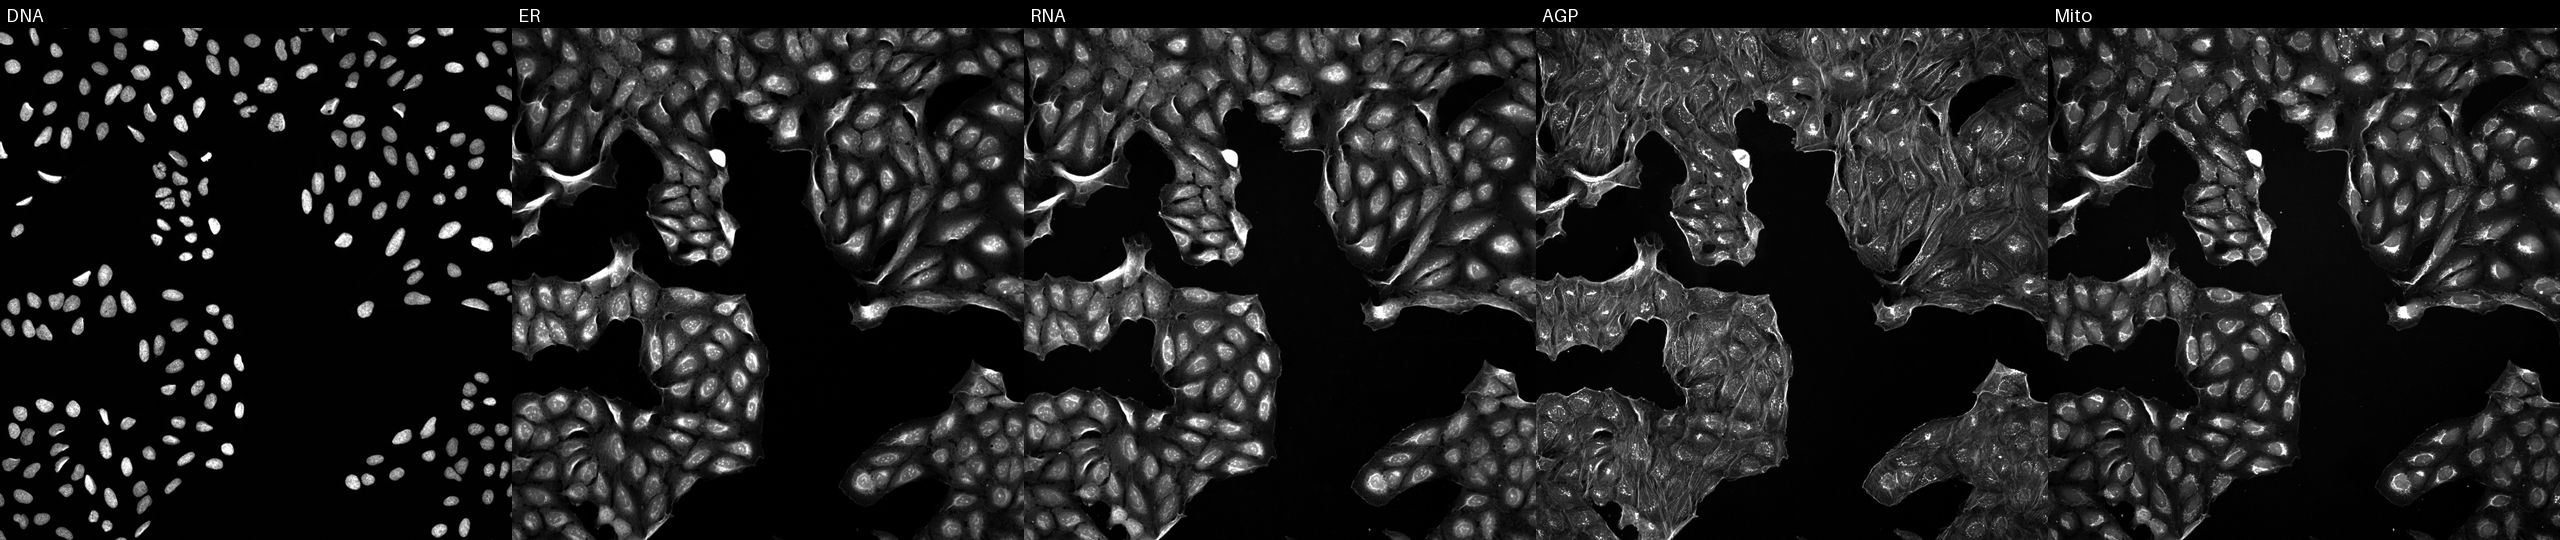
U2OS cells, Cell Painting assay, exposed to the positive-control compound aloxistatin. Channels (left→right): DNA, ER, RNA, AGP, and Mito. Each panel is percentile-stretched 16-bit fluorescence. Source 5, plate APTJUM106, well A01.